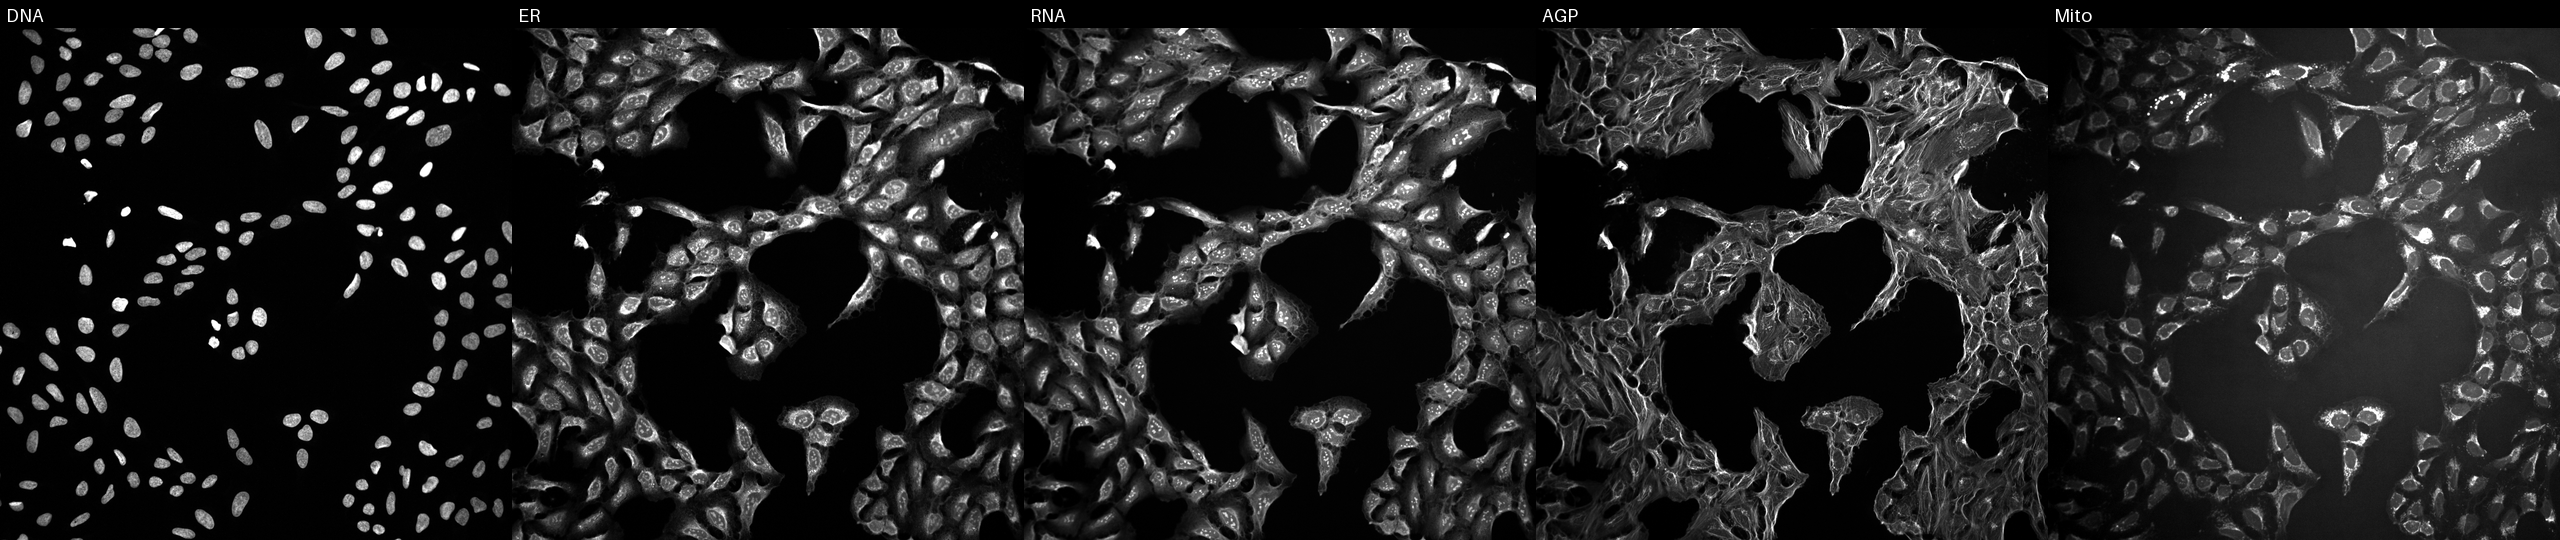
High-content fluorescence microscopy (Cell Painting). Cell line: U2OS. Perturbation: exposed to a small-molecule compound. Panels show, left to right, DNA (nuclei); ER (endoplasmic reticulum); RNA (nucleoli and cytoplasmic RNA); AGP (actin cytoskeleton, Golgi, and plasma membrane); Mito (mitochondria).